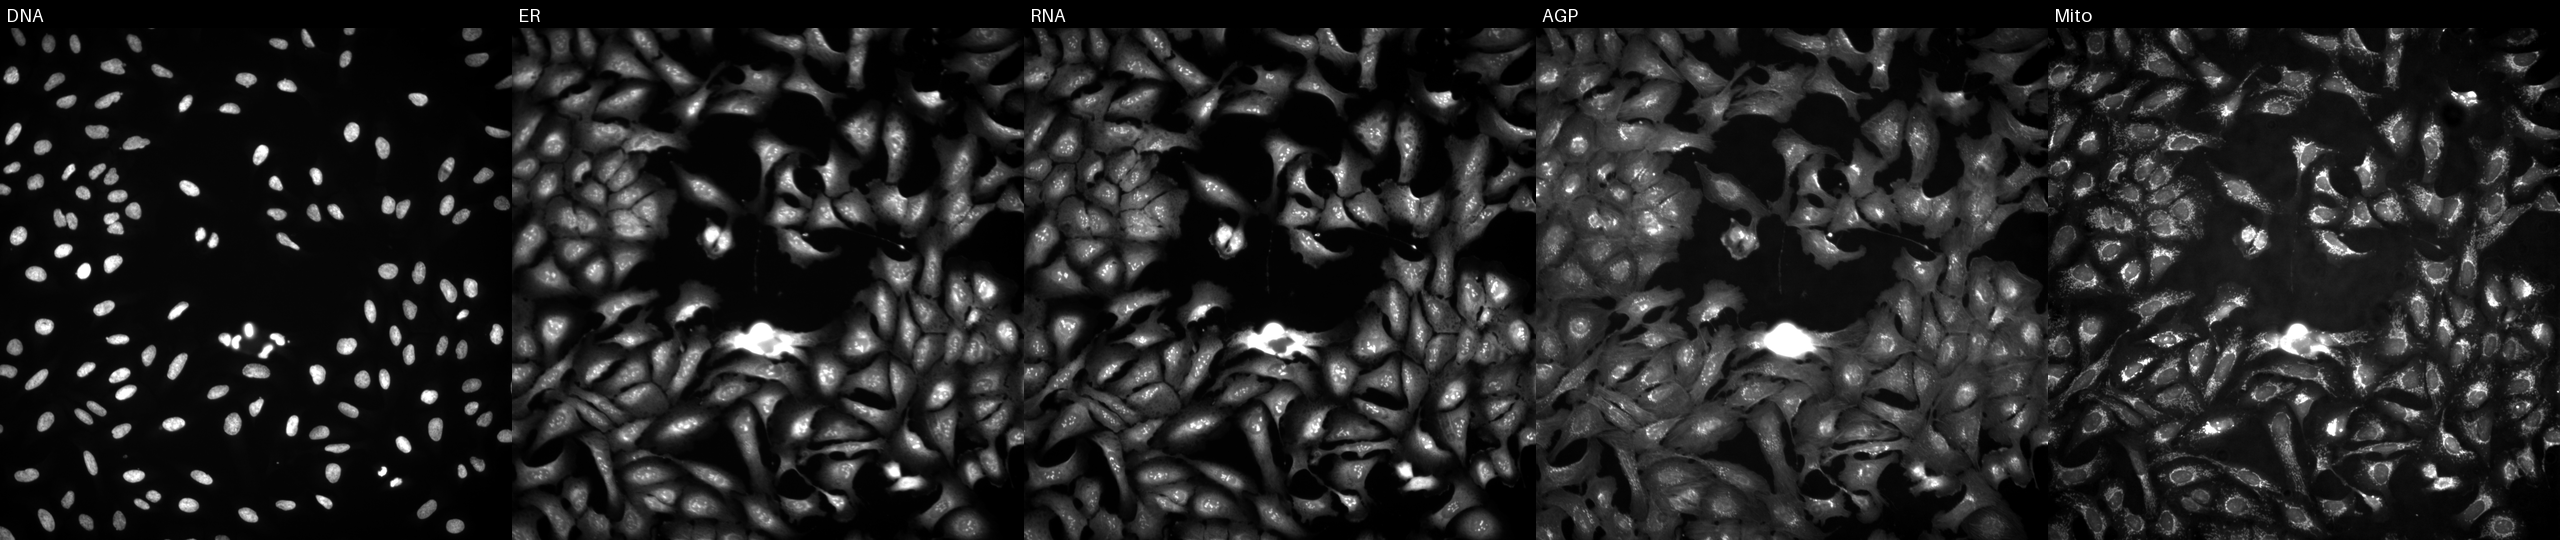
JUMP Cell Painting — ORF plate. U2OS cells transduced with an ORF construct for ZCCHC17 (JUMP id JCP2022_903127). From left to right: Hoechst 33342, concanavalin A, SYTO 14, phalloidin and WGA, MitoTracker. Source 4, plate BR00124787, well F06.